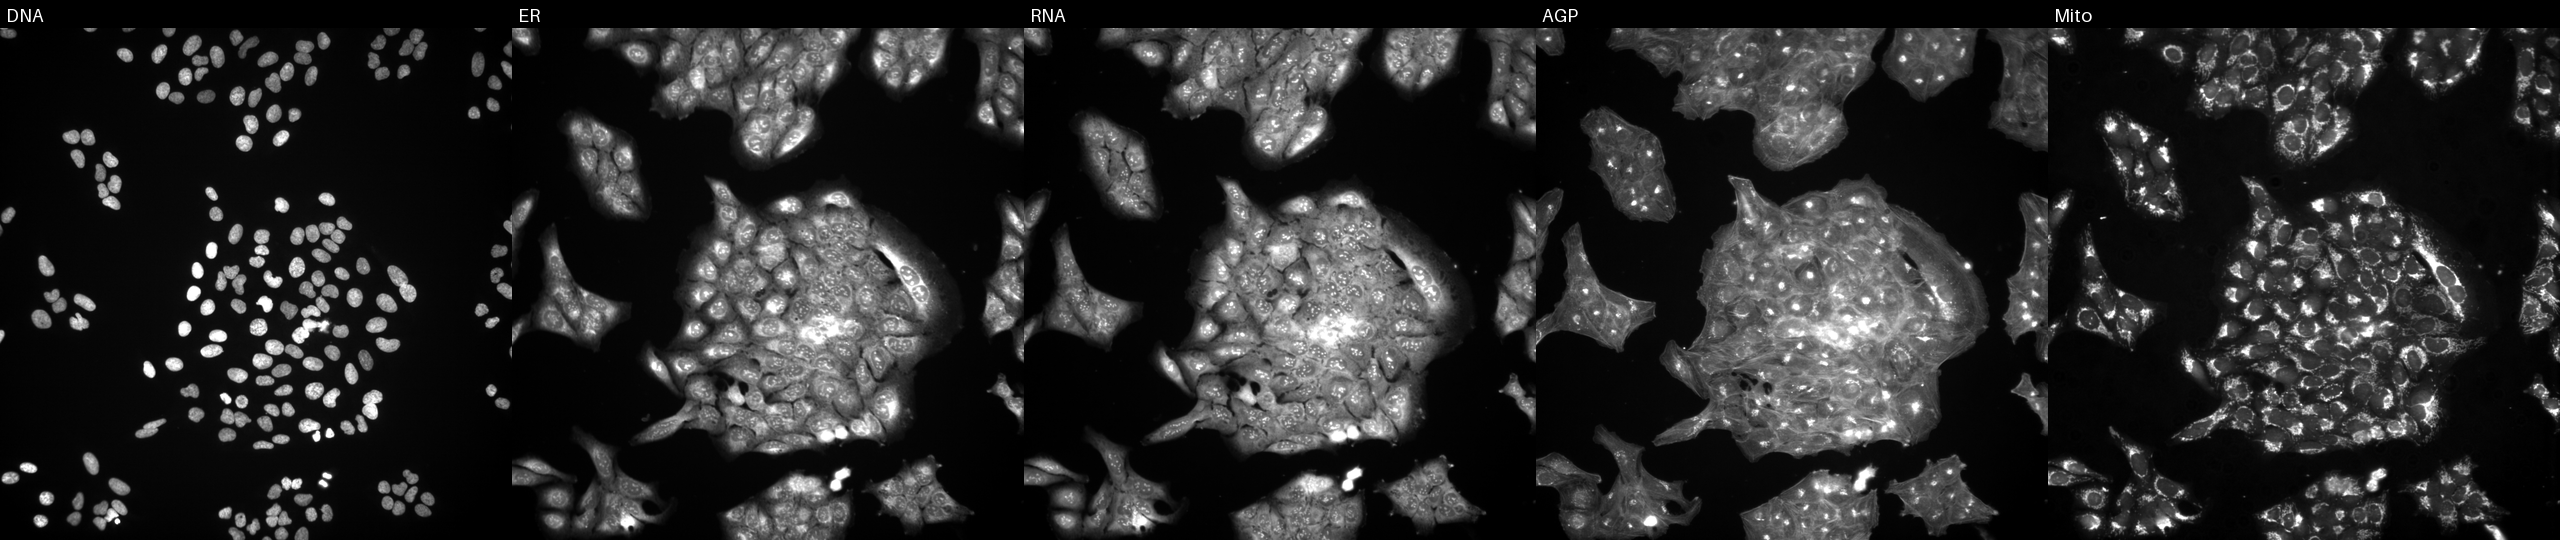
High-content fluorescence microscopy (Cell Painting). Cell line: U2OS. Perturbation: exposed to a small-molecule compound (InChIKey LRRMQNGSYOUANY-UHFFFAOYSA-N) (JUMP id JCP2022_051319). Channels (left→right): DNA (nuclei); ER (endoplasmic reticulum); RNA (nucleoli and cytoplasmic RNA); AGP (actin cytoskeleton, Golgi, and plasma membrane); Mito (mitochondria). Source 3, plate JCPQC052, well K19.